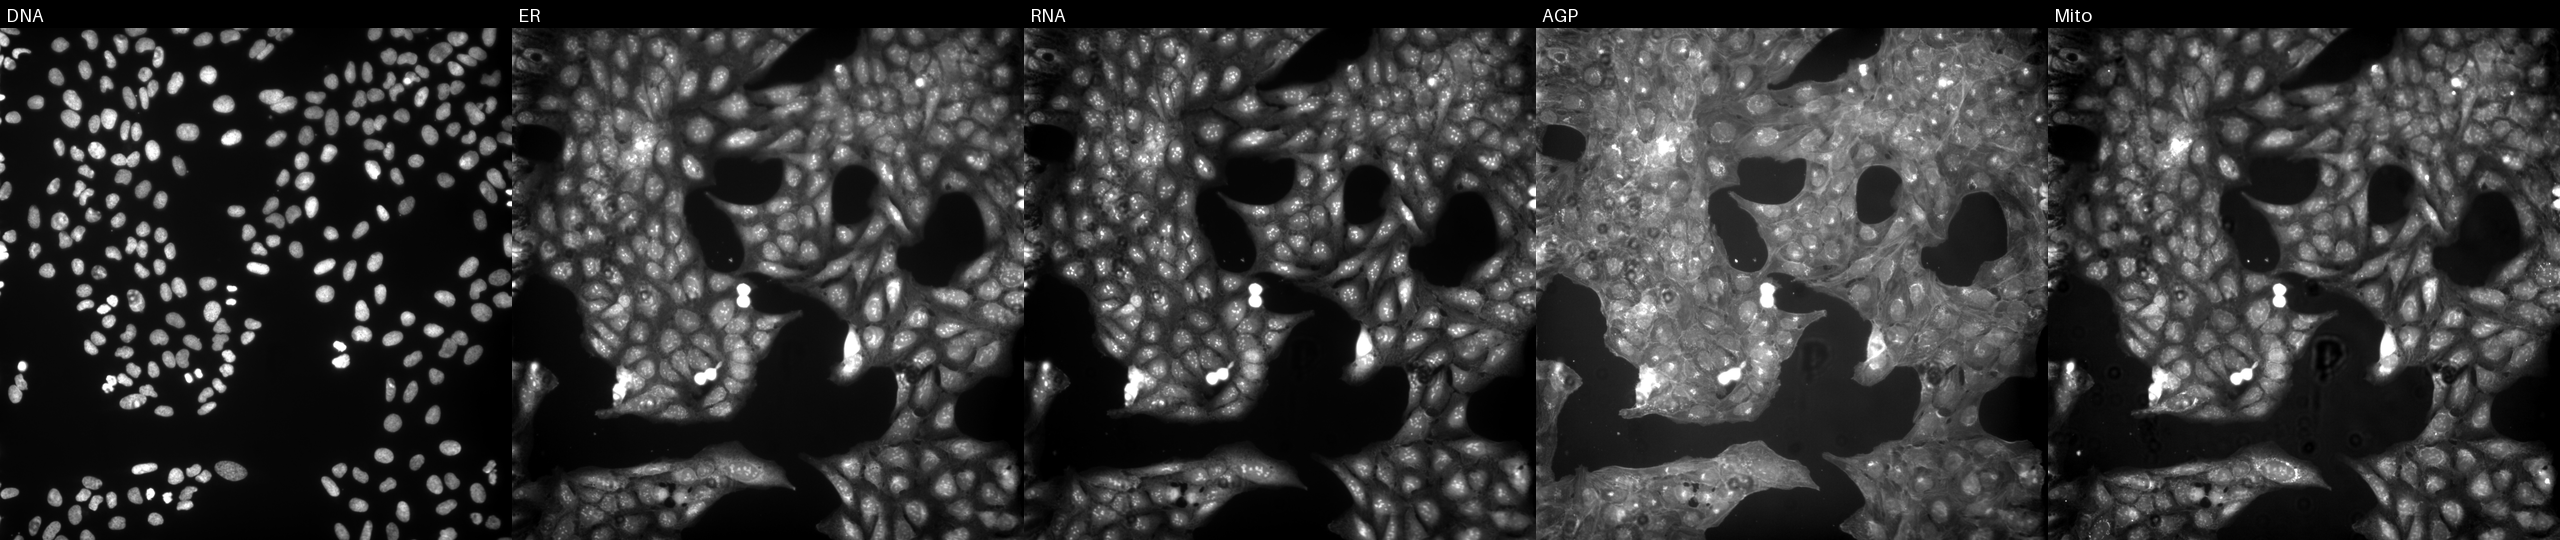
High-content fluorescence microscopy (Cell Painting). Cell line: U2OS. Perturbation: exposed to a small-molecule compound (InChIKey DGRUSQDROUHISB-UHFFFAOYSA-N). The five panels, left to right, show DNA, ER, RNA, AGP, and Mito. Source 9, plate GR00003382, well A28.